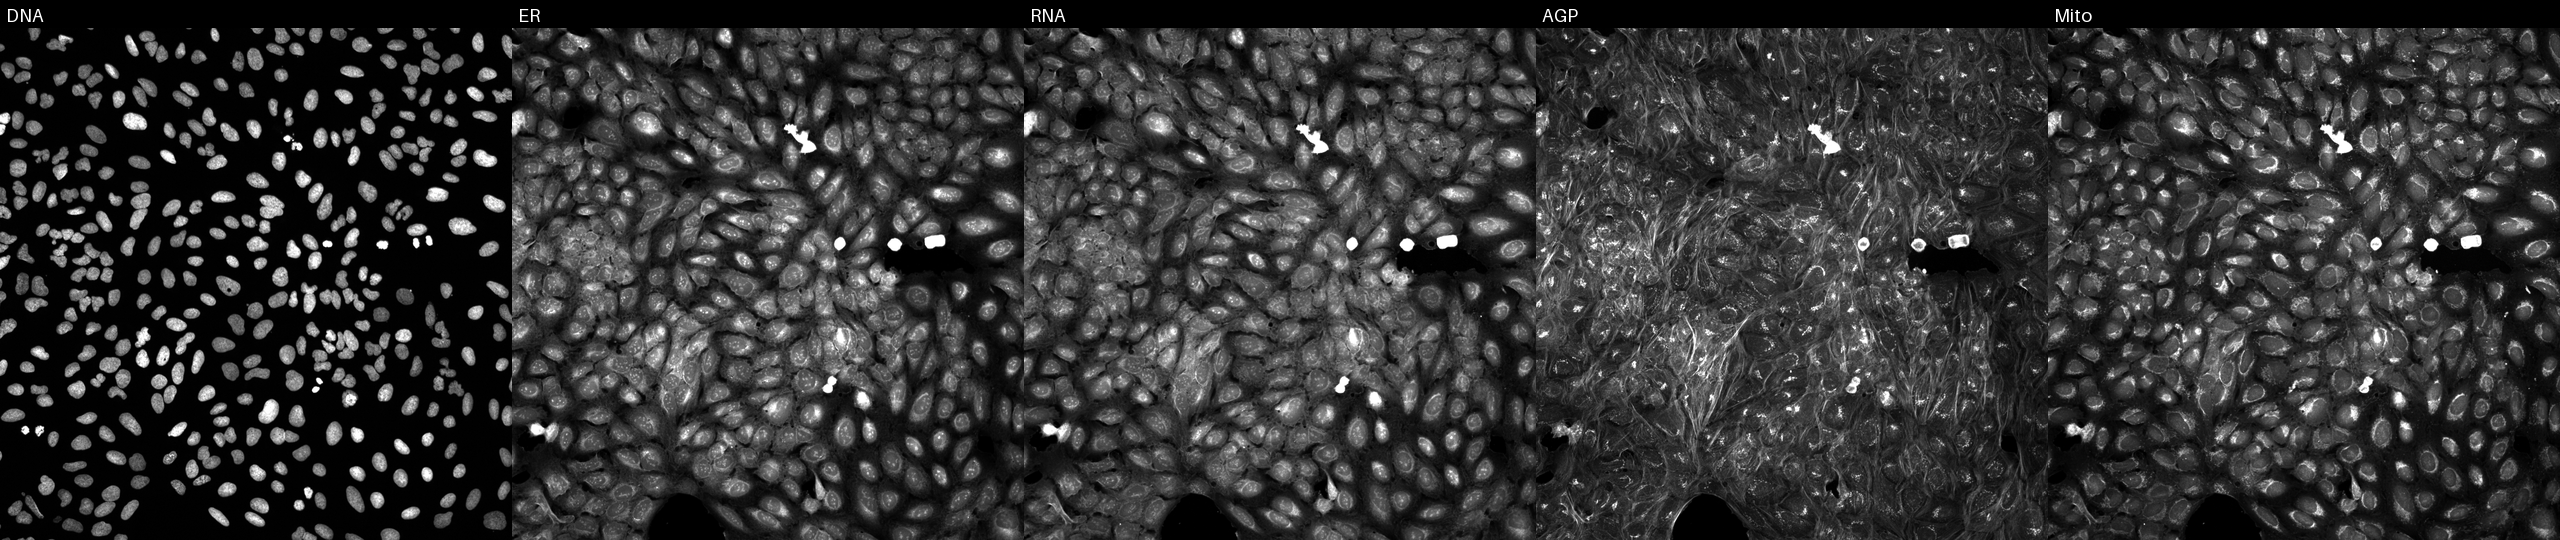
Five-channel Cell Painting image of U2OS cells treated with a small-molecule compound. Panels show, left to right, Hoechst 33342, concanavalin A, SYTO 14, phalloidin and WGA, MitoTracker.